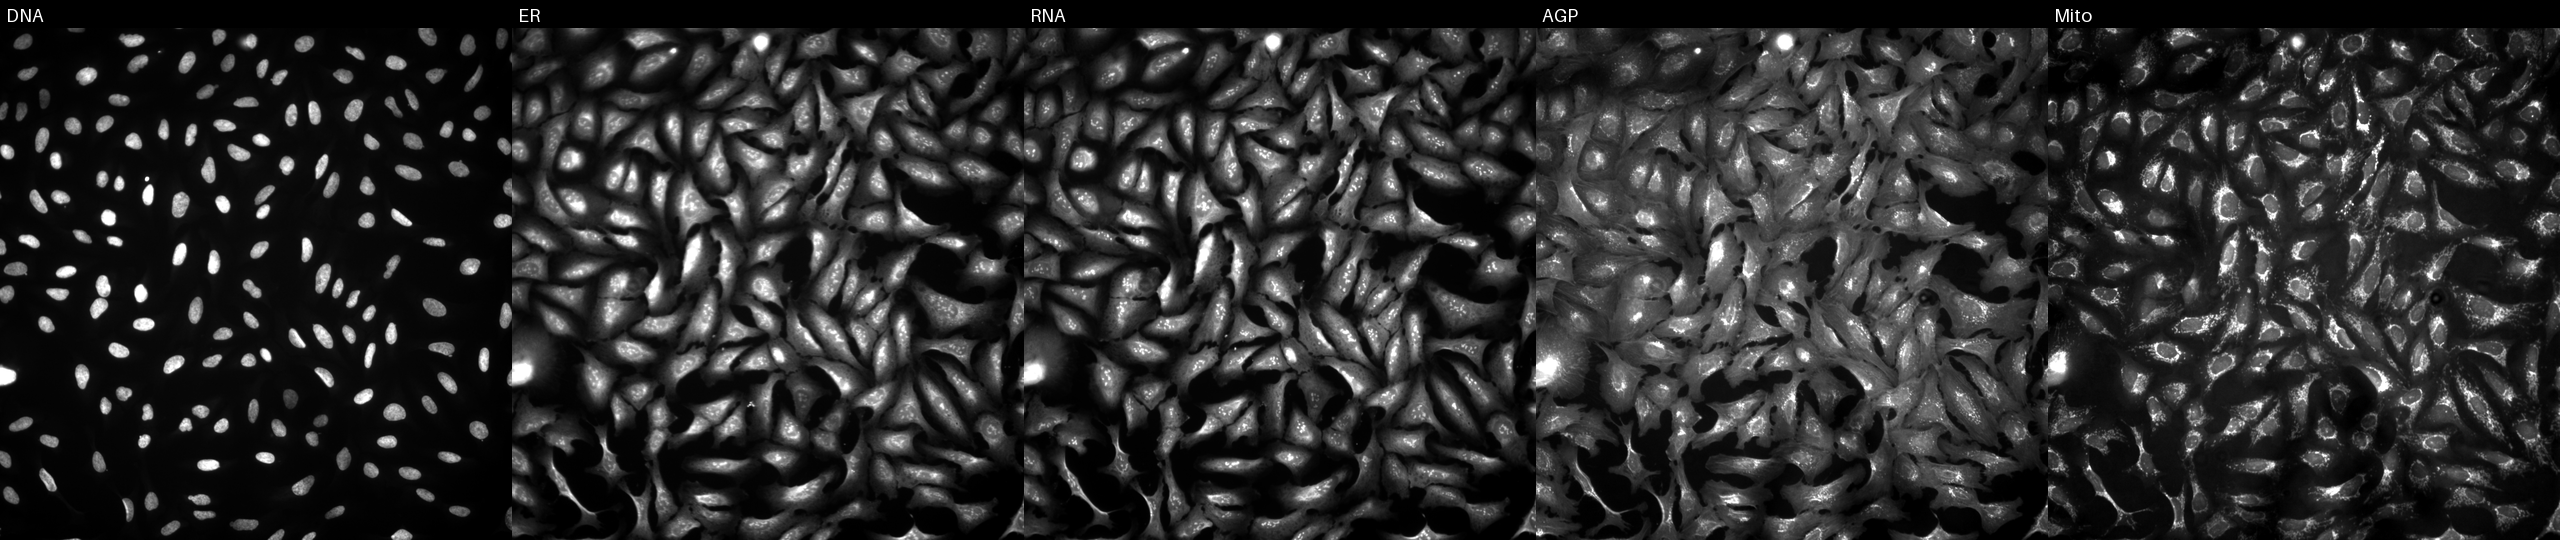
JUMP Cell Painting — ORF plate. U2OS cells with C12orf4 overexpressed (ORF). The five panels, left to right, show DNA (nuclei); ER (endoplasmic reticulum); RNA (nucleoli and cytoplasmic RNA); AGP (actin cytoskeleton, Golgi, and plasma membrane); Mito (mitochondria).